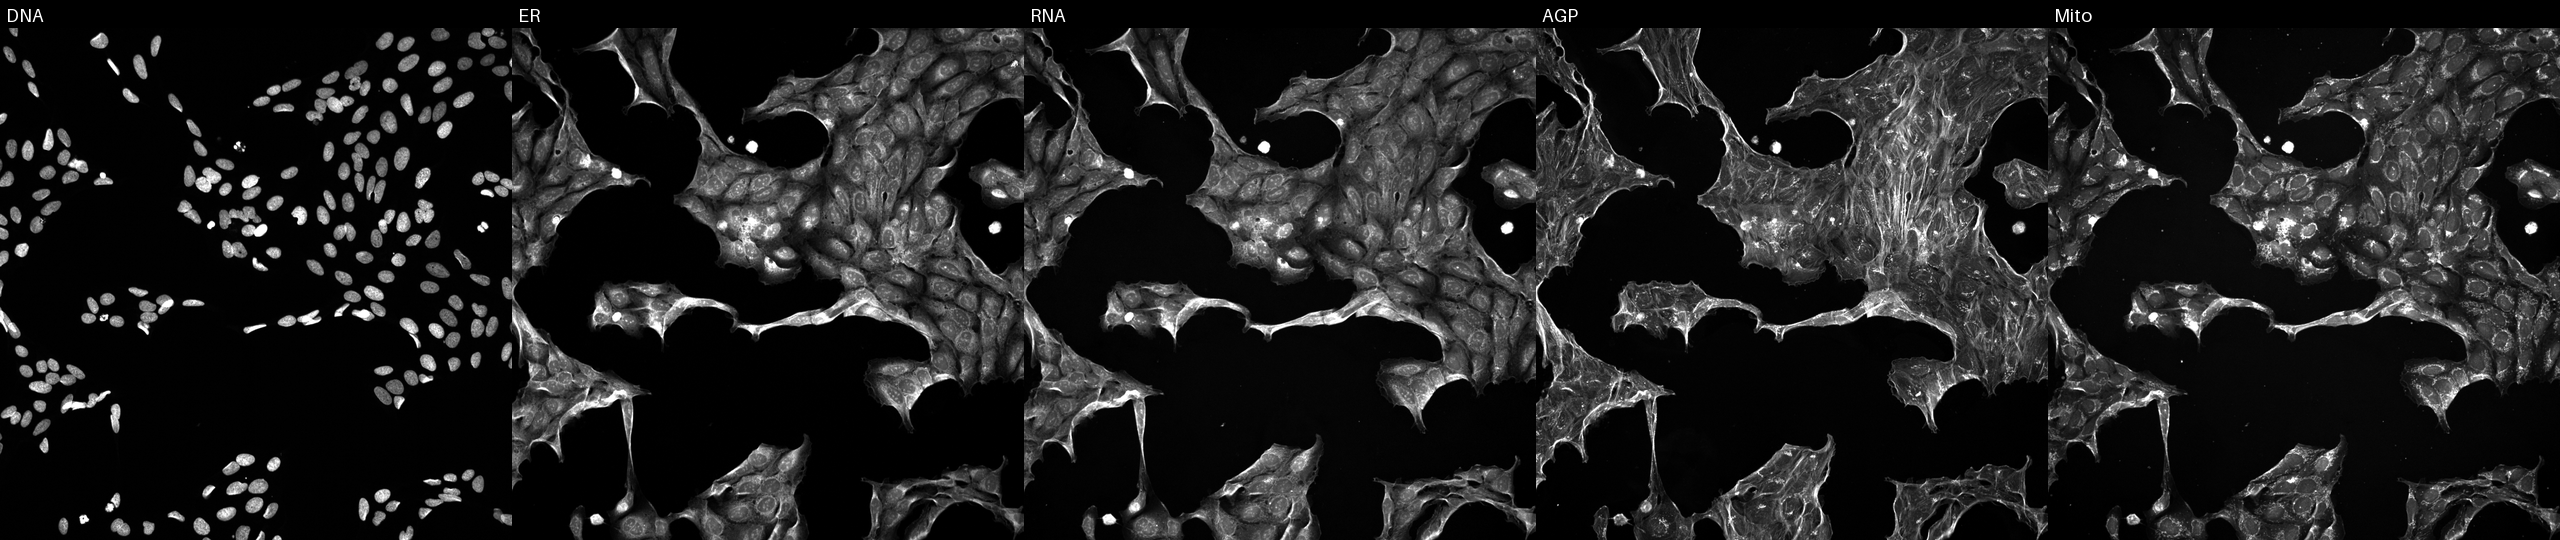
JUMP Cell Painting — TARGET2 plate. U2OS cells treated with a small-molecule compound (InChIKey JOOXLOJCABQBSG-UHFFFAOYSA-N). Channels (left→right): Hoechst 33342, concanavalin A, SYTO 14, phalloidin and WGA, MitoTracker. Source 5, plate ACPJUM032, well M22.